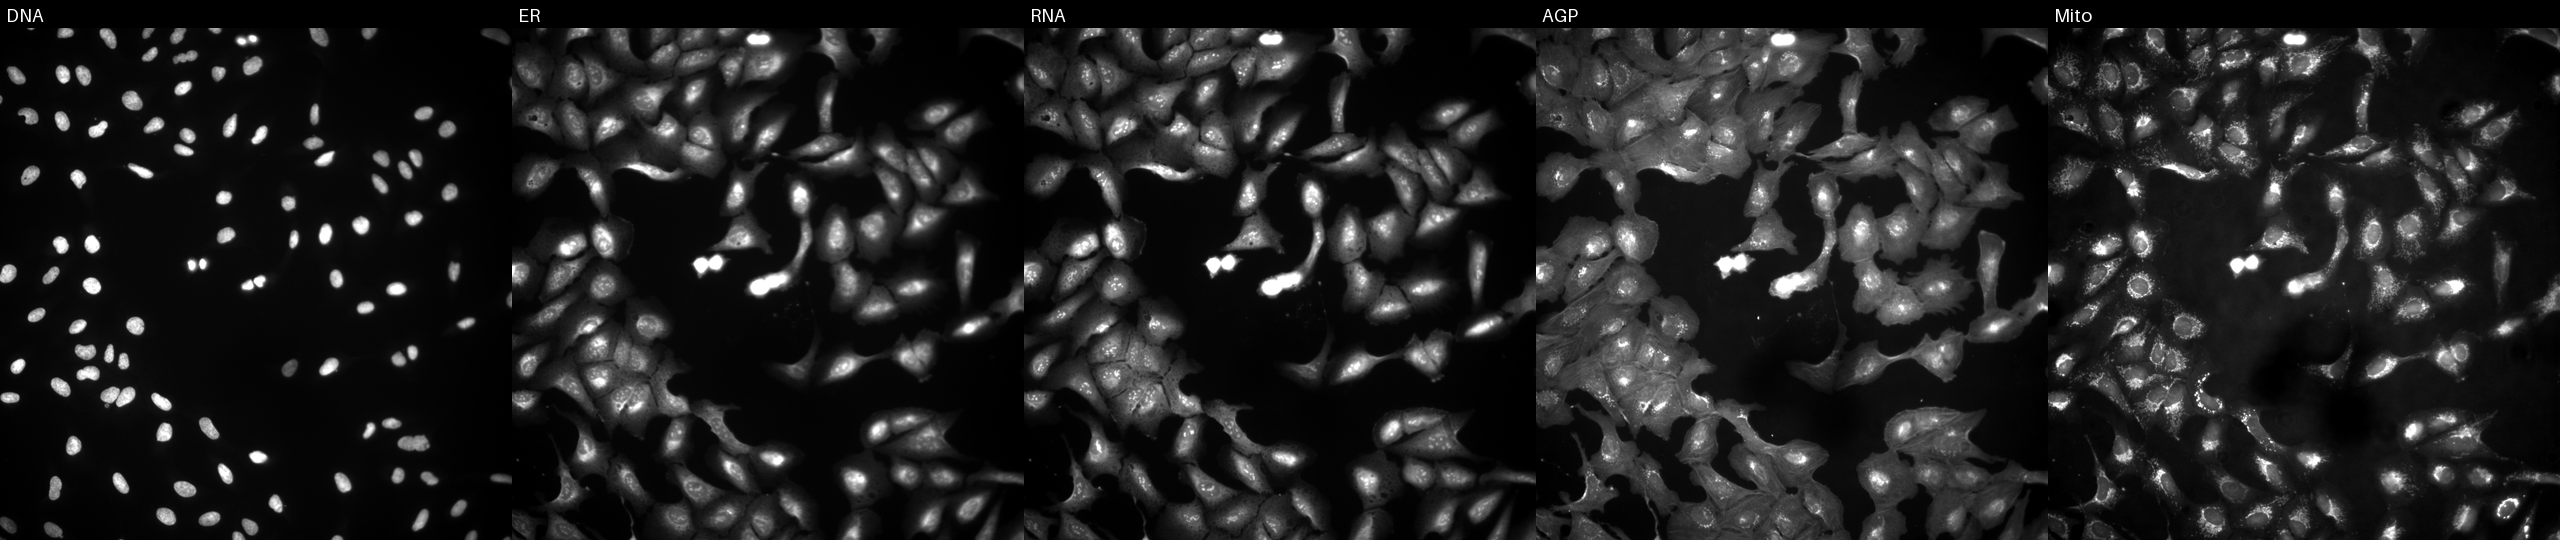
High-content fluorescence microscopy (Cell Painting). Cell line: U2OS. Perturbation: transduced with an ORF construct for ESRP1. From left to right: DNA (nuclei); ER (endoplasmic reticulum); RNA (nucleoli and cytoplasmic RNA); AGP (actin cytoskeleton, Golgi, and plasma membrane); Mito (mitochondria). Source 4, plate BR00124790, well J22.